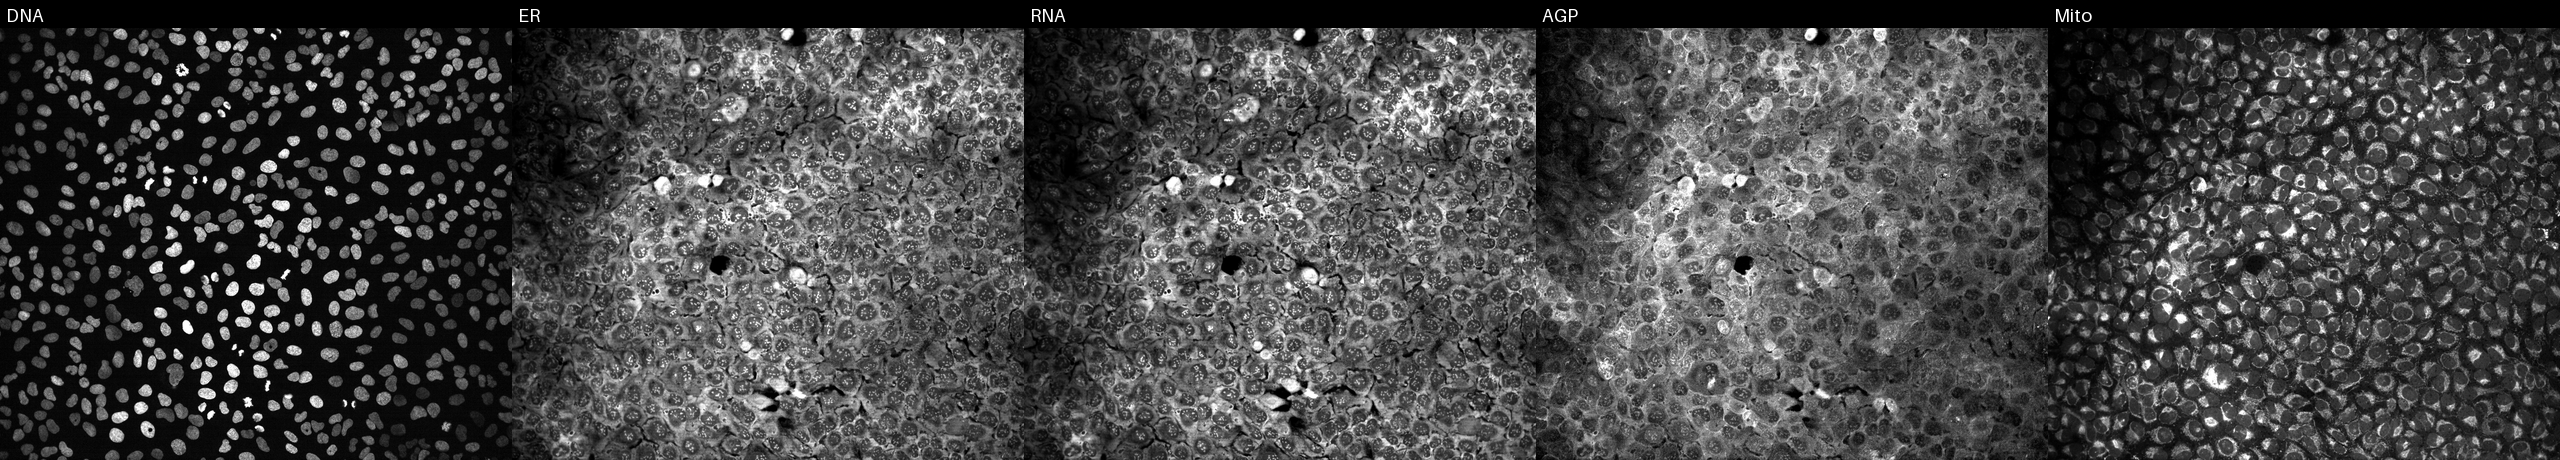
High-content fluorescence microscopy (Cell Painting). Cell line: U2OS. Perturbation: treated with quinidine (positive-control compound) (JUMP id JCP2022_050797). Channels (left→right): Hoechst 33342, concanavalin A, SYTO 14, phalloidin and WGA, MitoTracker. Source 13, plate CP-CC9-R3-01, well K24.